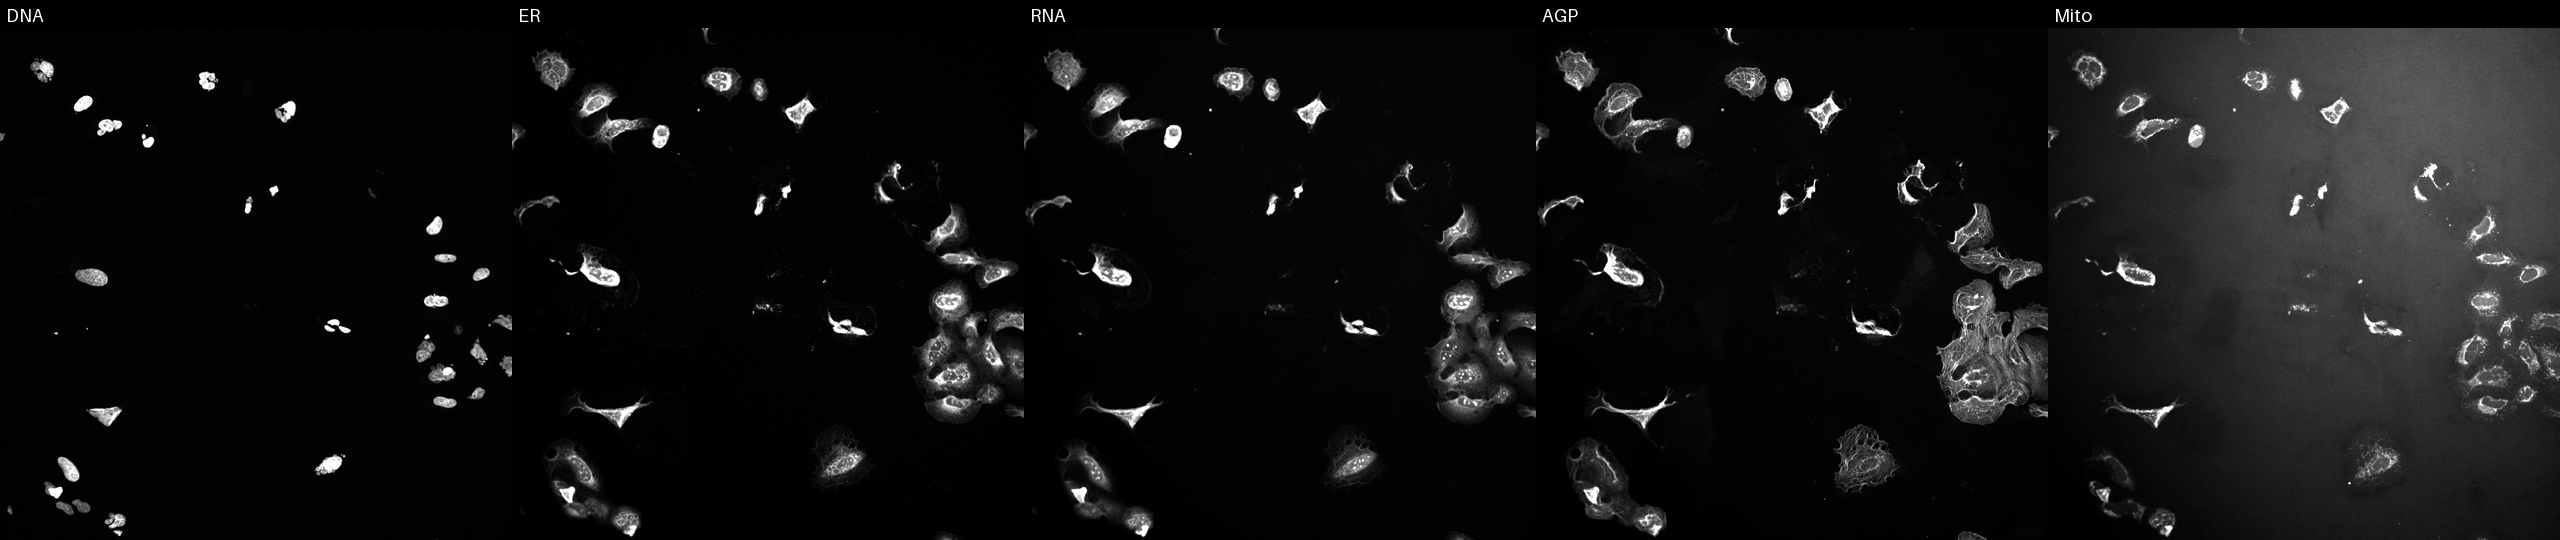
High-content fluorescence microscopy (Cell Painting). Cell line: U2OS. Perturbation: treated with a small-molecule compound [SMILES: CCCCCCOc1nsnc1C1=CCCN(C)C1]. The five panels, left to right, show DNA (nuclei); ER (endoplasmic reticulum); RNA (nucleoli and cytoplasmic RNA); AGP (actin cytoskeleton, Golgi, and plasma membrane); Mito (mitochondria). Source 10, plate Dest210727-153003, well H01.